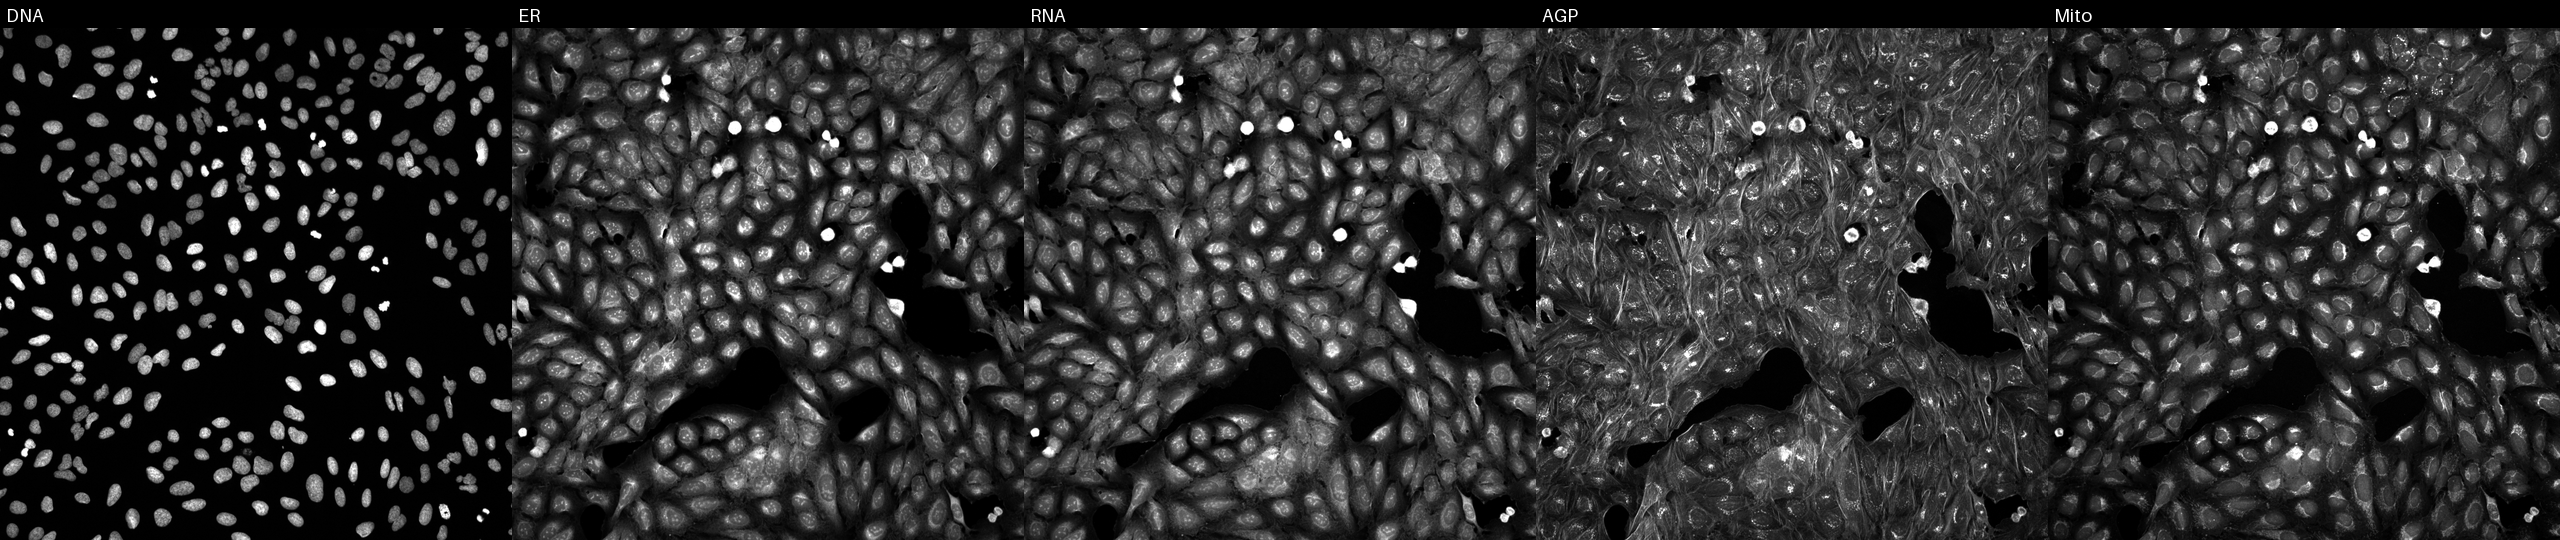
High-content fluorescence microscopy (Cell Painting). Cell line: U2OS. Perturbation: exposed to a small-molecule compound (InChIKey SSEBWOSUSSYGCH-UHFFFAOYSA-N) (JUMP id JCP2022_085288). Channels (left→right): DNA, ER, RNA, AGP, and Mito. Source 5, plate APTJUM106, well D09.